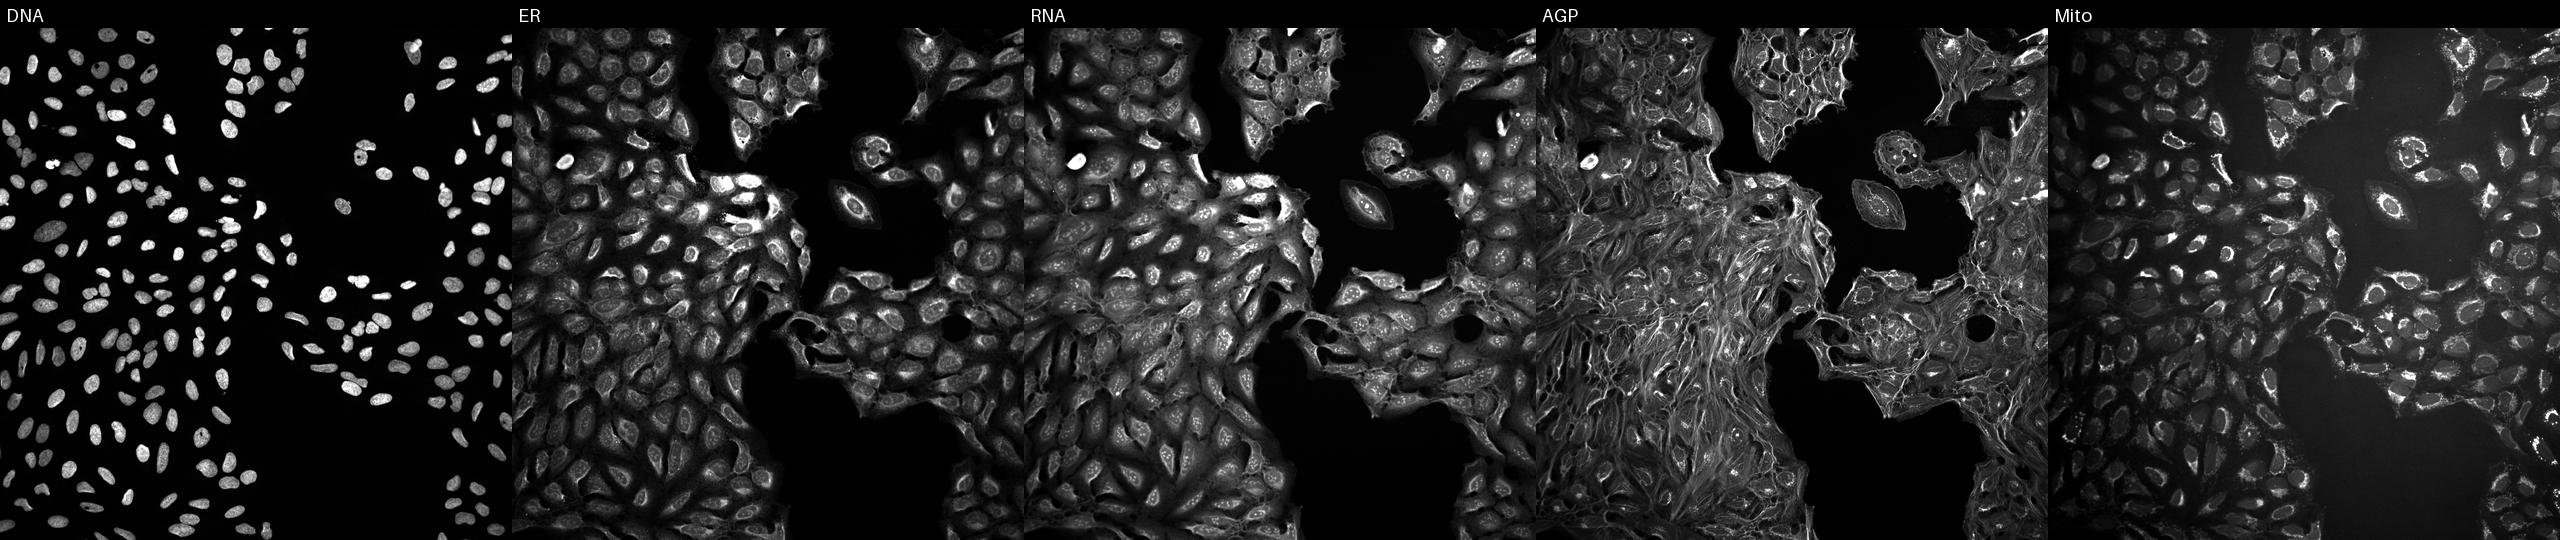
This image strip shows the five Cell Painting channels for a single field of U2OS cells exposed to a small-molecule compound (InChIKey YUKPQOFXJJOFKT-UHFFFAOYSA-N) [SMILES: CCc1nccn1CC(=O)N1CCCC(c2ccc3c[nH]nc3n2)C1]. Channels (left→right): Hoechst 33342, concanavalin A, SYTO 14, phalloidin and WGA, MitoTracker.